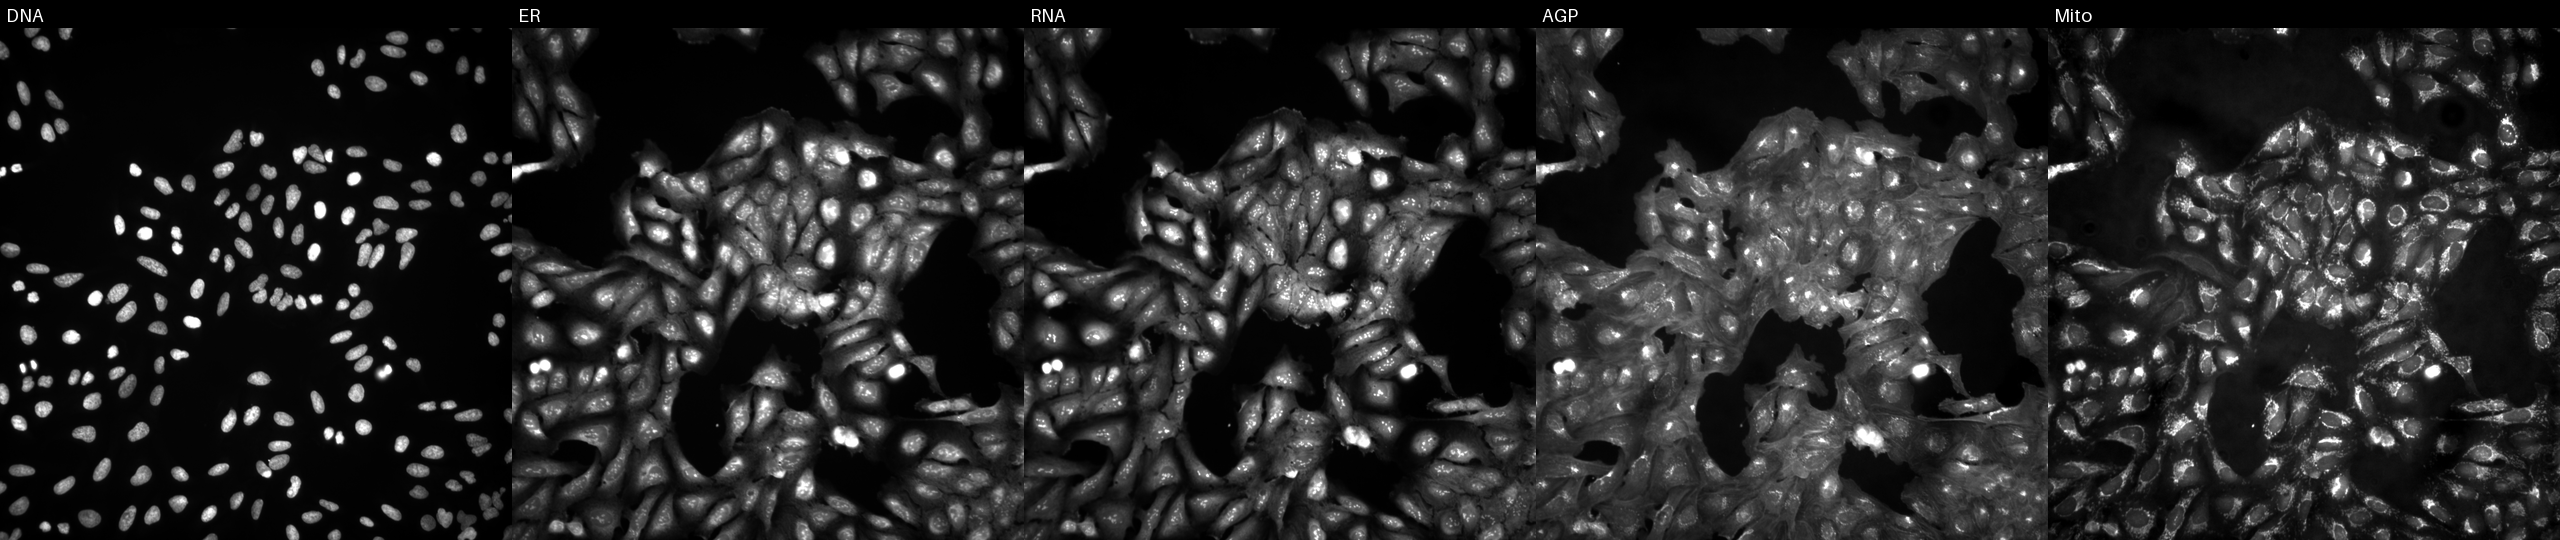
Five-channel Cell Painting image of U2OS cells untreated (empty-well control) (JUMP id JCP2022_999999). From left to right: DNA (nuclei); ER (endoplasmic reticulum); RNA (nucleoli and cytoplasmic RNA); AGP (actin cytoskeleton, Golgi, and plasma membrane); Mito (mitochondria).